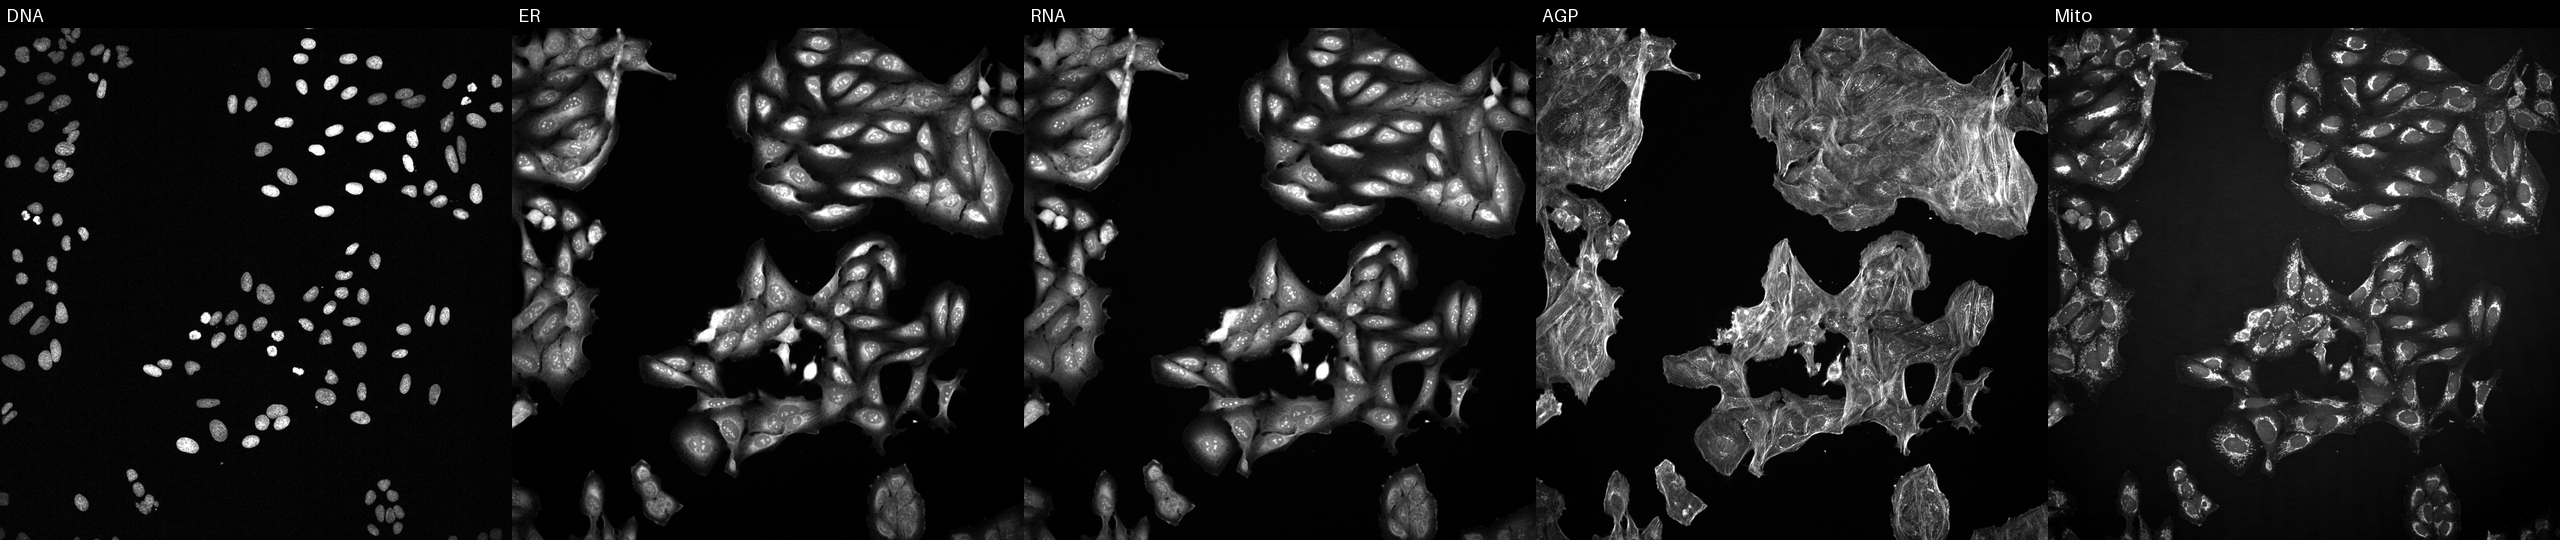
U2OS cells, Cell Painting assay, perturbed with a small-molecule compound (InChIKey PHLBKPHSAVXXEF-UHFFFAOYSA-N) [SMILES: O=c1n(CCCN2CCN(c3cccc(Cl)c3)CC2)nc2ccccn12] (JUMP id JCP2022_068606). Channels (left→right): DNA, ER, RNA, AGP, and Mito. Each panel is percentile-stretched 16-bit fluorescence.